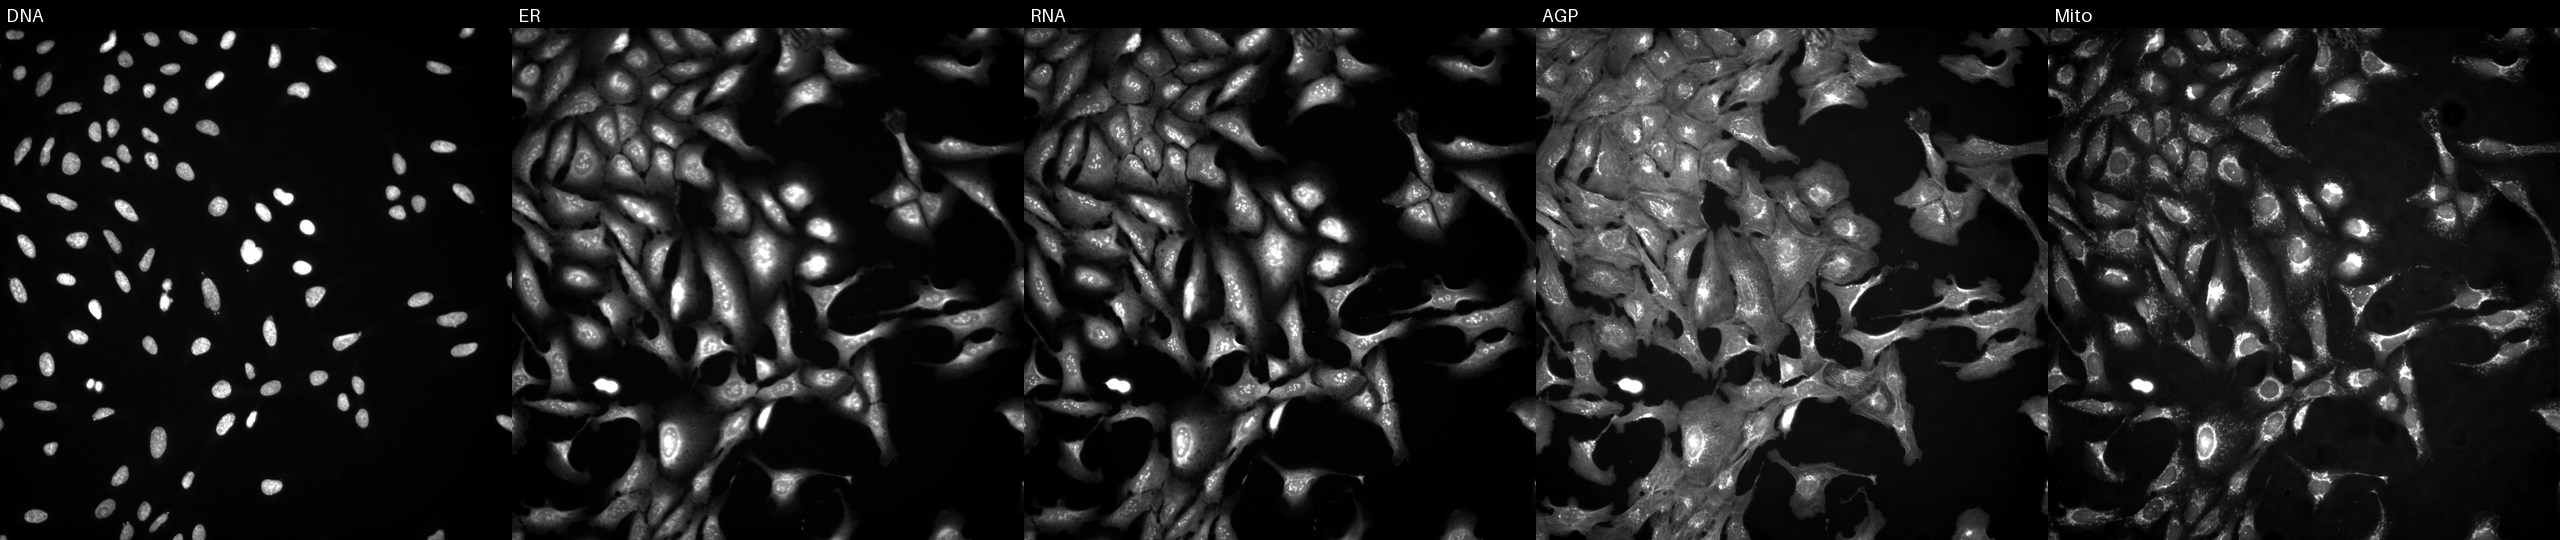
JUMP Cell Painting — ORF plate. U2OS cells overexpressing GRK6 via ORF transduction (JUMP id JCP2022_913687). Panels show, left to right, DNA, ER, RNA, AGP, and Mito.